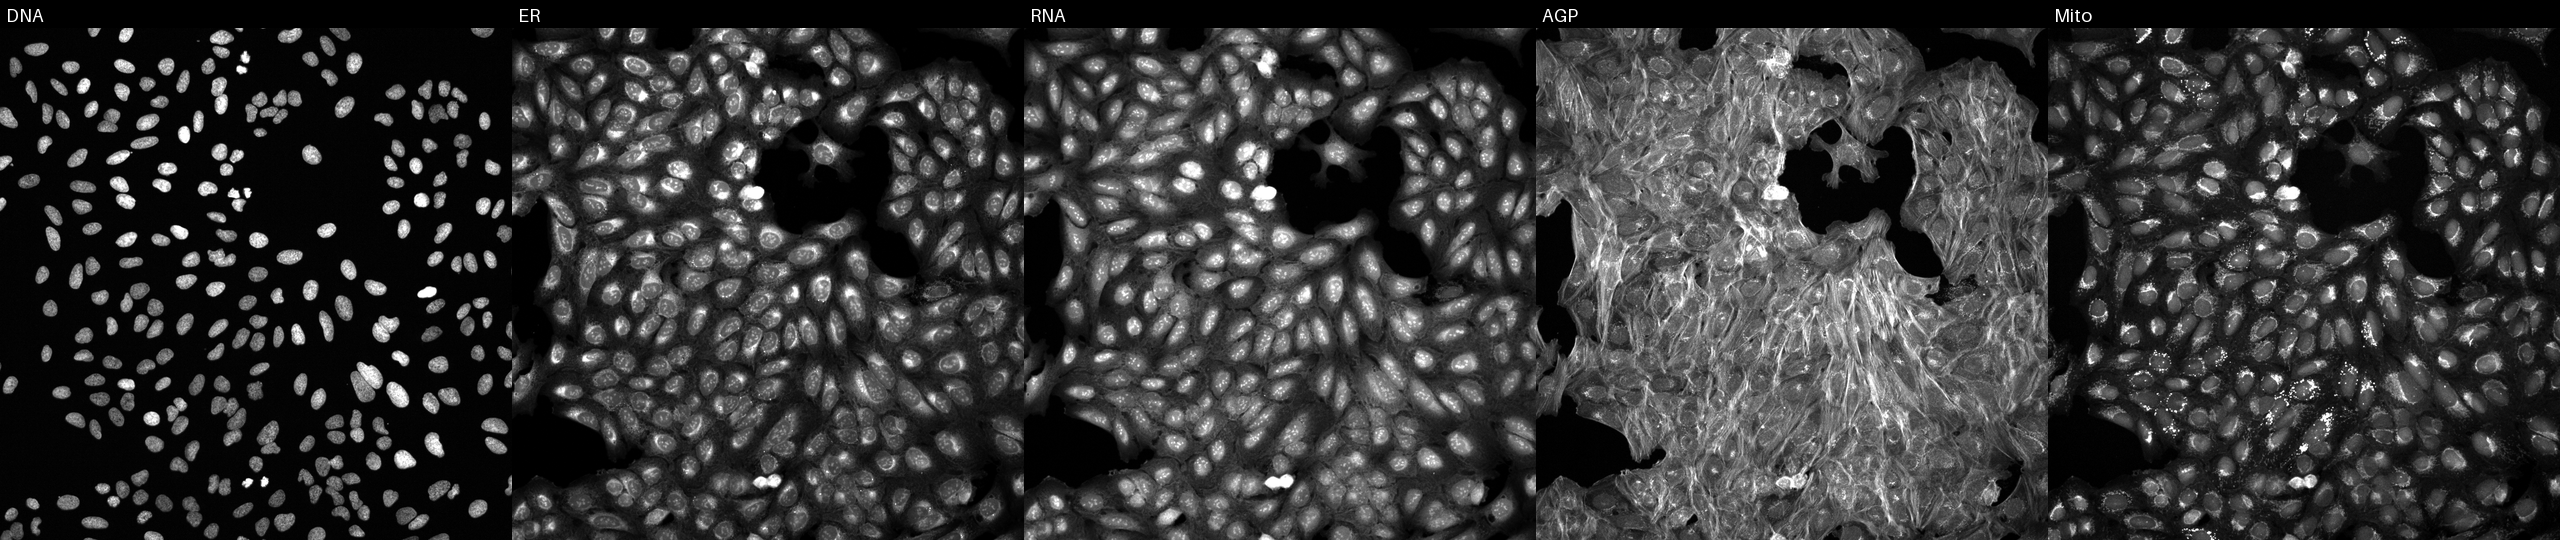
This image strip shows the five Cell Painting channels for a single field of U2OS cells treated with a small-molecule compound (InChIKey UPWGQKDVAURUGE-UHFFFAOYSA-N). Panels show, left to right, DNA (nuclei); ER (endoplasmic reticulum); RNA (nucleoli and cytoplasmic RNA); AGP (actin cytoskeleton, Golgi, and plasma membrane); Mito (mitochondria). Source 6, plate 110000294901, well P14.